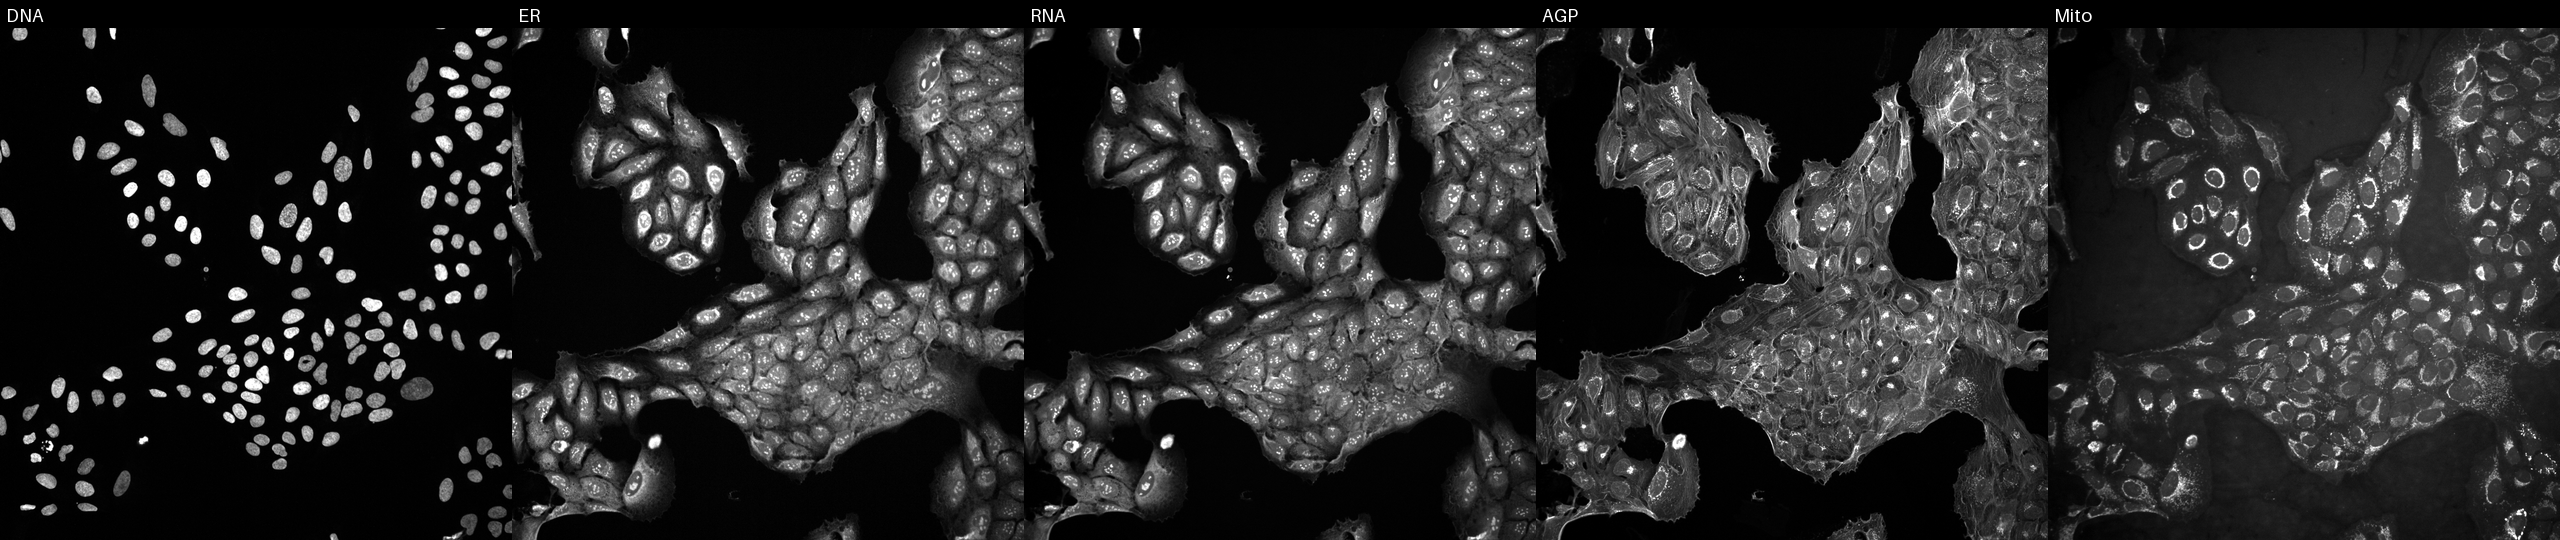
High-content fluorescence microscopy (Cell Painting). Cell line: U2OS. Perturbation: in an empty control well (no perturbation). Panels show, left to right, Hoechst 33342, concanavalin A, SYTO 14, phalloidin and WGA, MitoTracker.